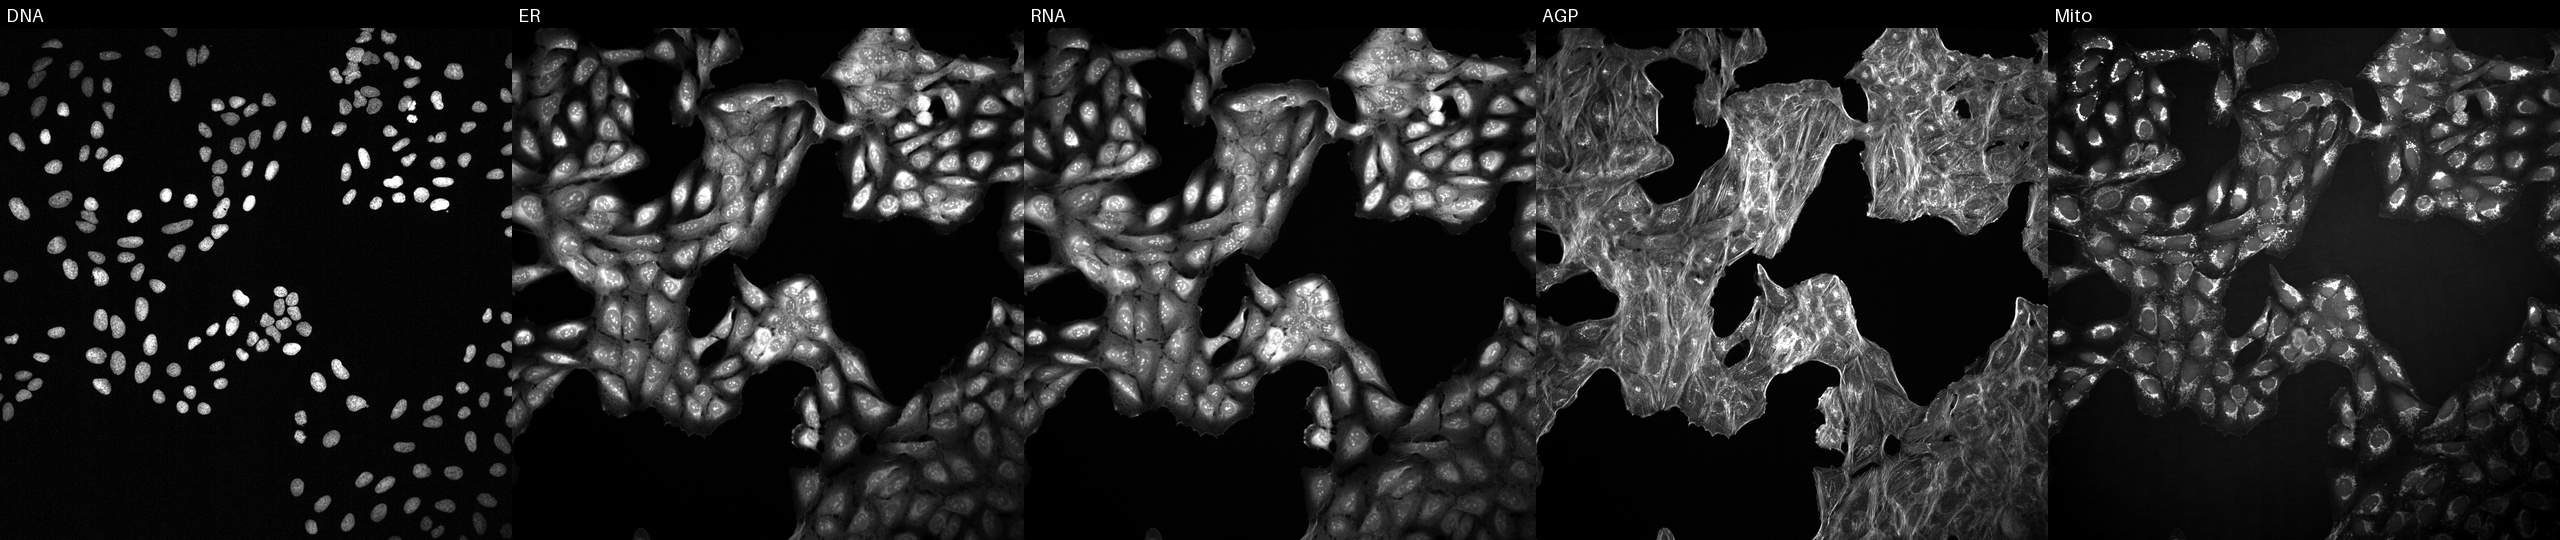
High-content fluorescence microscopy (Cell Painting). Cell line: U2OS. Perturbation: with an unidentified perturbation (not annotated in JUMP metadata). Channels (left→right): DNA (nuclei); ER (endoplasmic reticulum); RNA (nucleoli and cytoplasmic RNA); AGP (actin cytoskeleton, Golgi, and plasma membrane); Mito (mitochondria). Source 2, plate 1053601763, well N20.